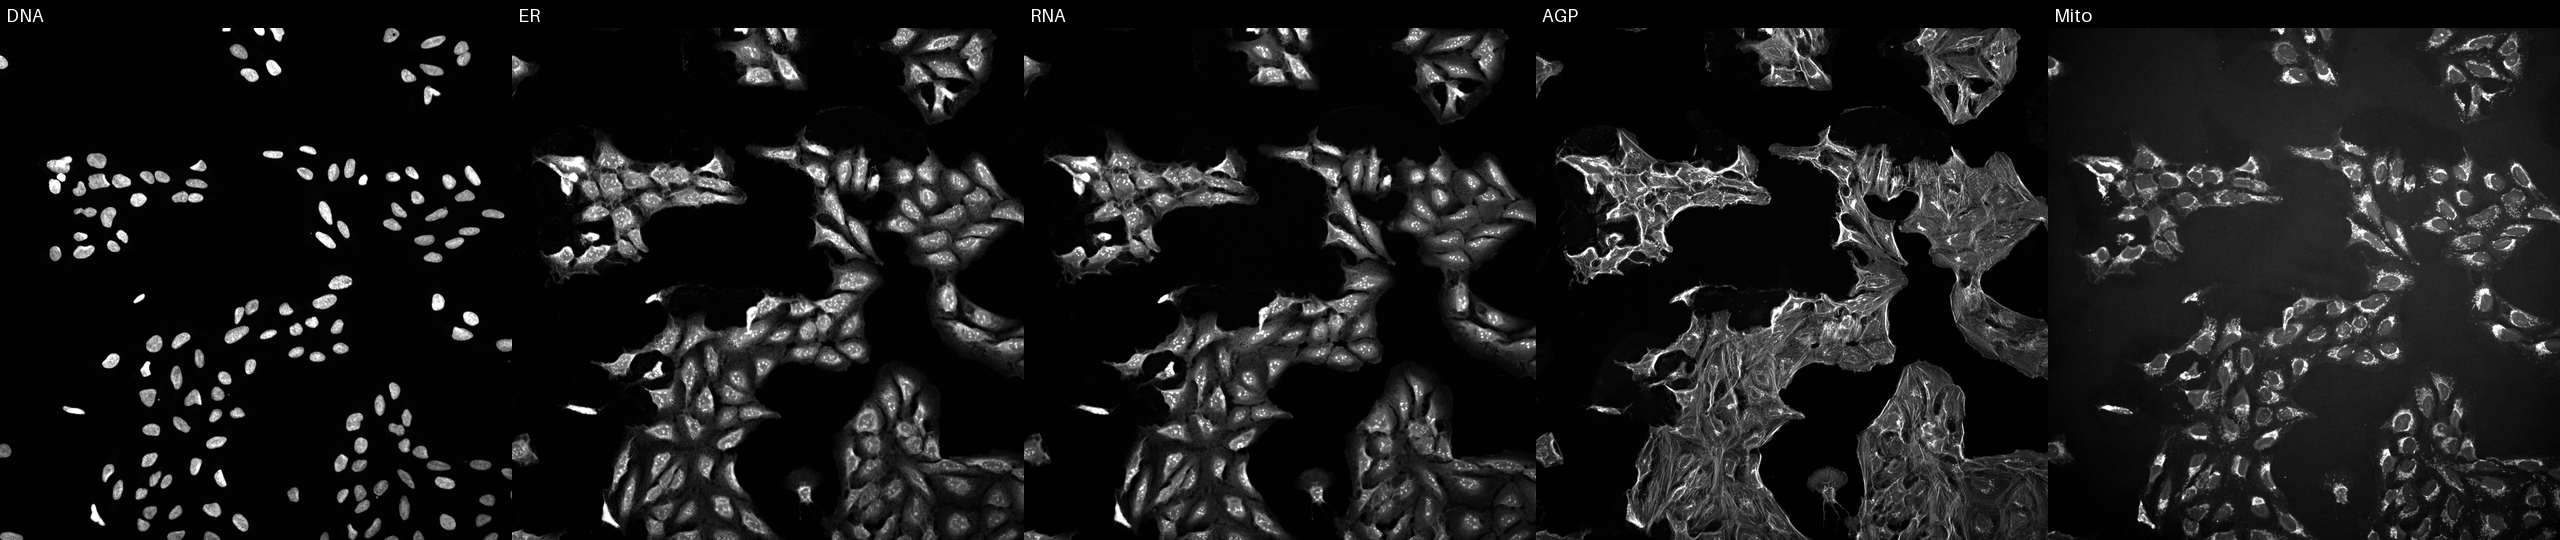
Five-channel Cell Painting image of U2OS cells exposed to a small-molecule compound (InChIKey RNSLRQNDXRSASX-UHFFFAOYSA-N) [SMILES: Cc1nn(C)c2[nH]c(=NNC(=O)N=c3cc(Cl)[nH]c(Cl)c3)cc(C(C)C)c12] (JUMP id JCP2022_079562). Panels show, left to right, DNA (nuclei); ER (endoplasmic reticulum); RNA (nucleoli and cytoplasmic RNA); AGP (actin cytoskeleton, Golgi, and plasma membrane); Mito (mitochondria).